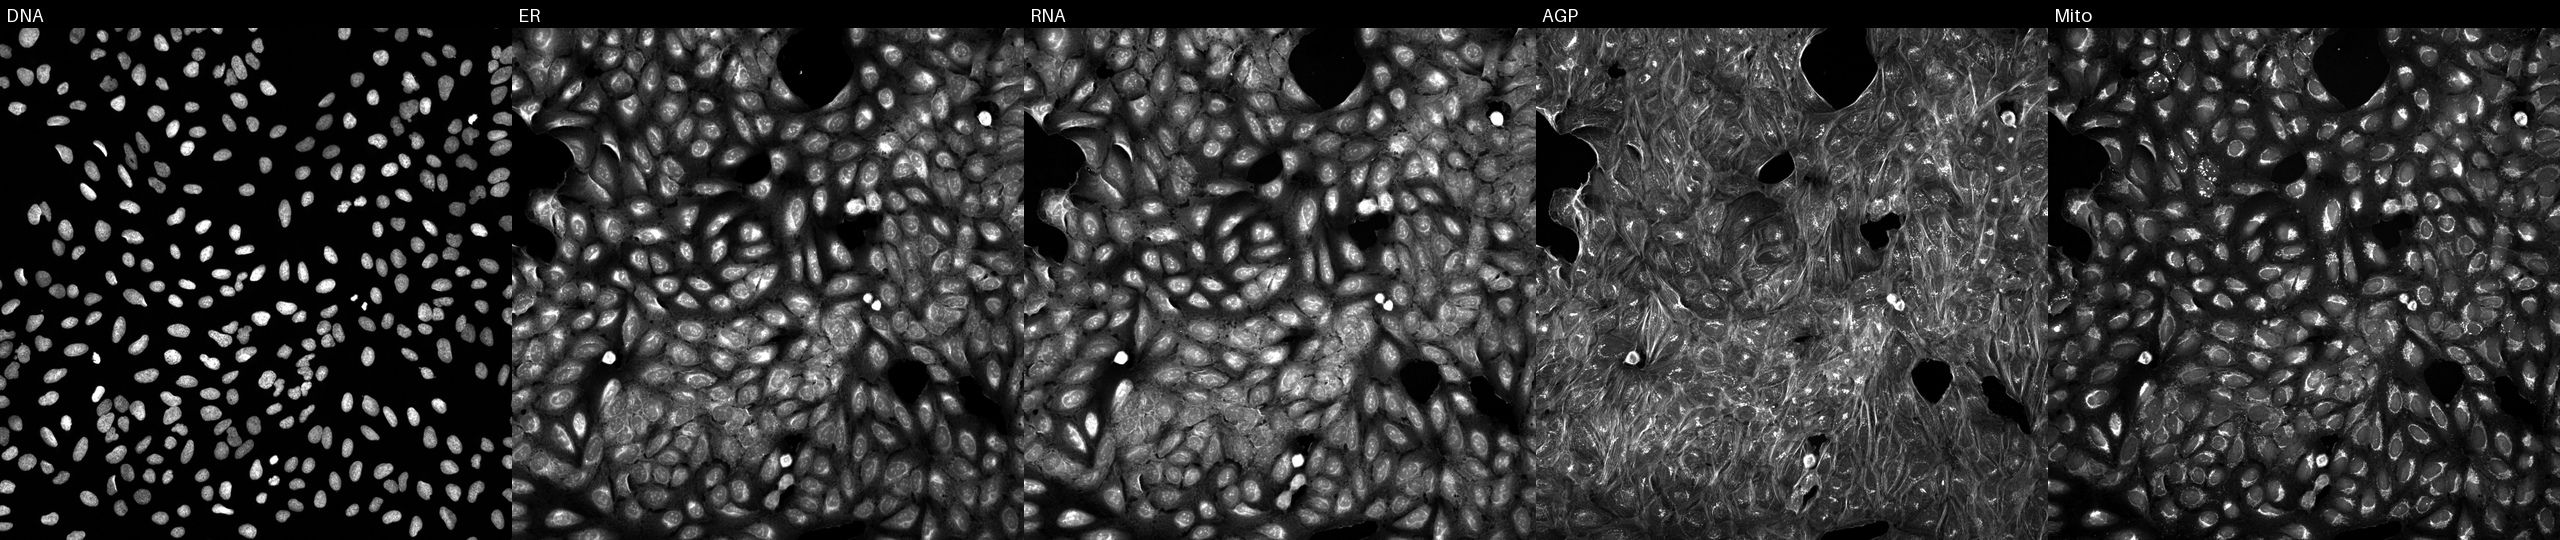
Five-channel Cell Painting image of U2OS cells treated with a small-molecule compound (JUMP id JCP2022_011759). From left to right: DNA, ER, RNA, AGP, and Mito.